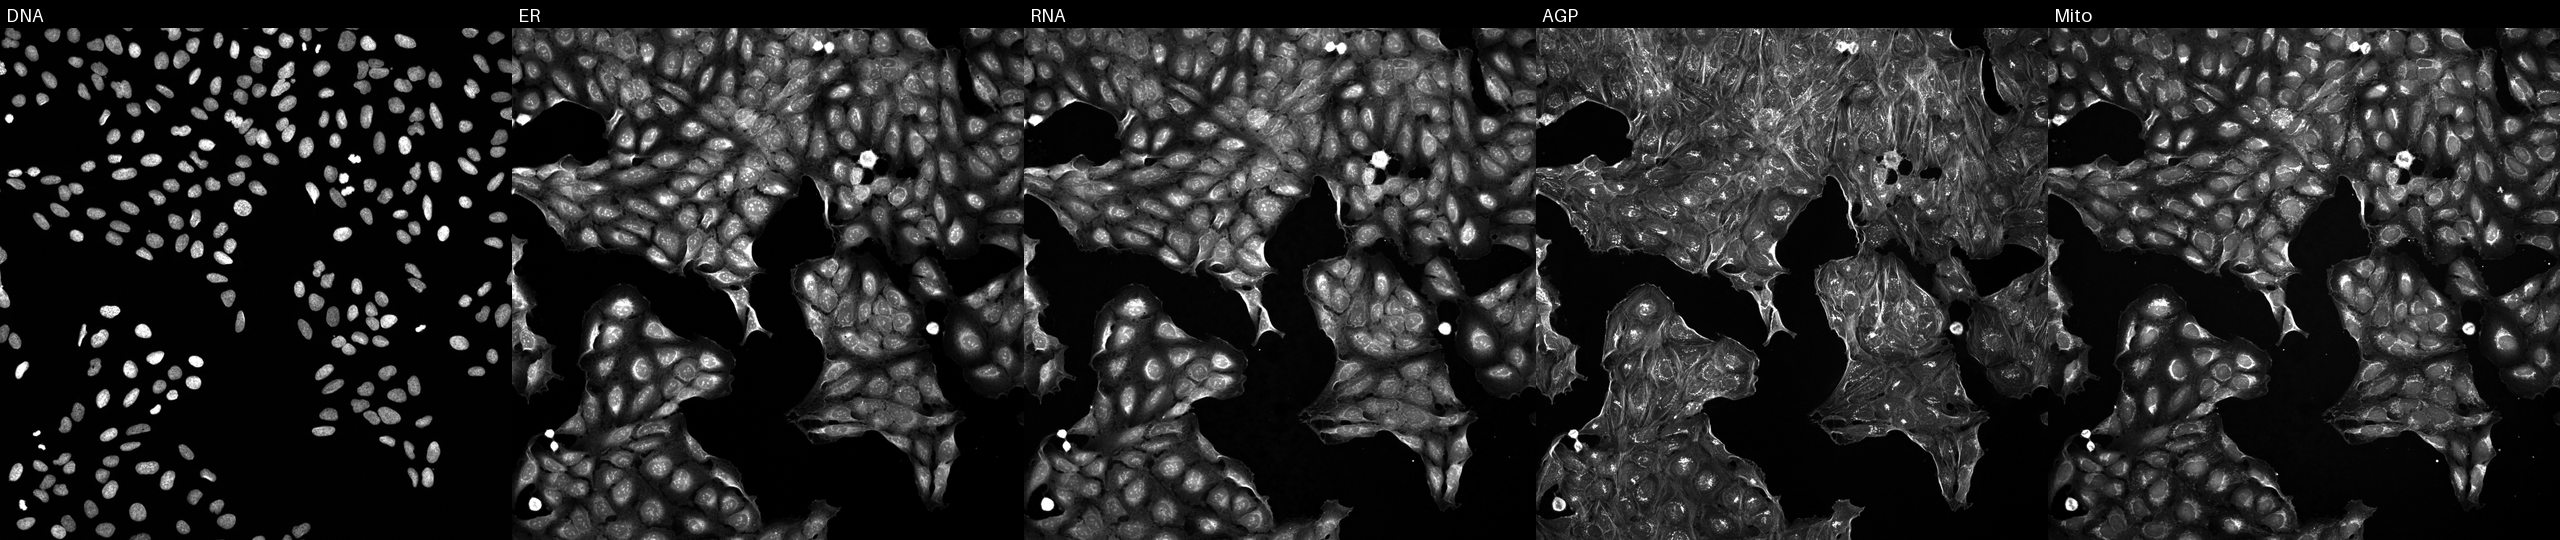
Five-channel Cell Painting image of U2OS cells exposed to a small-molecule compound. From left to right: DNA (nuclei); ER (endoplasmic reticulum); RNA (nucleoli and cytoplasmic RNA); AGP (actin cytoskeleton, Golgi, and plasma membrane); Mito (mitochondria). Source 5, plate APTJUM105, well C14.